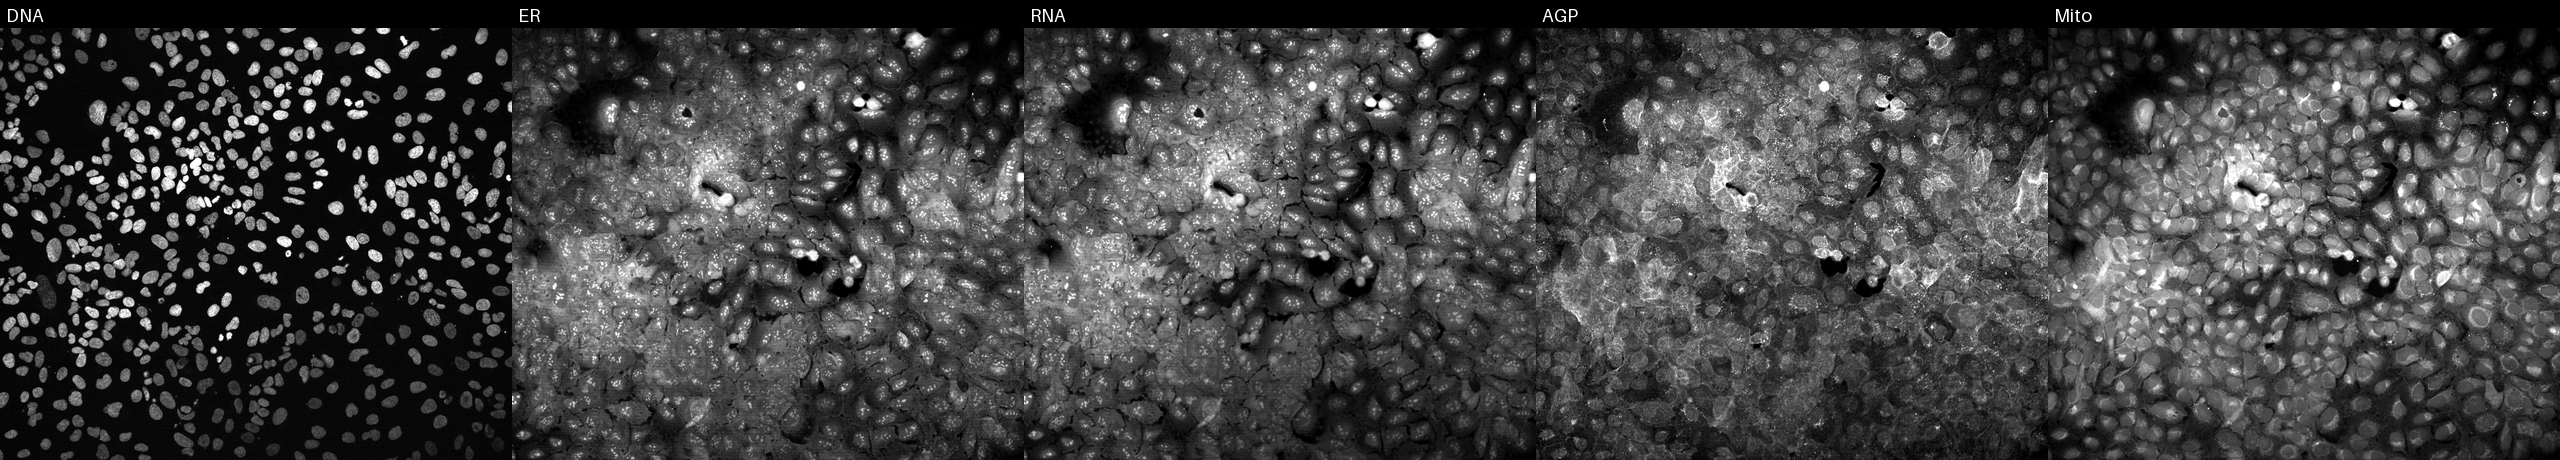
This image strip shows the five Cell Painting channels for a single field of U2OS cells CRISPR-edited to disrupt CYP4Z1. Channels (left→right): DNA (nuclei); ER (endoplasmic reticulum); RNA (nucleoli and cytoplasmic RNA); AGP (actin cytoskeleton, Golgi, and plasma membrane); Mito (mitochondria). Source 13, plate CP-CC9-R1-01, well O16.